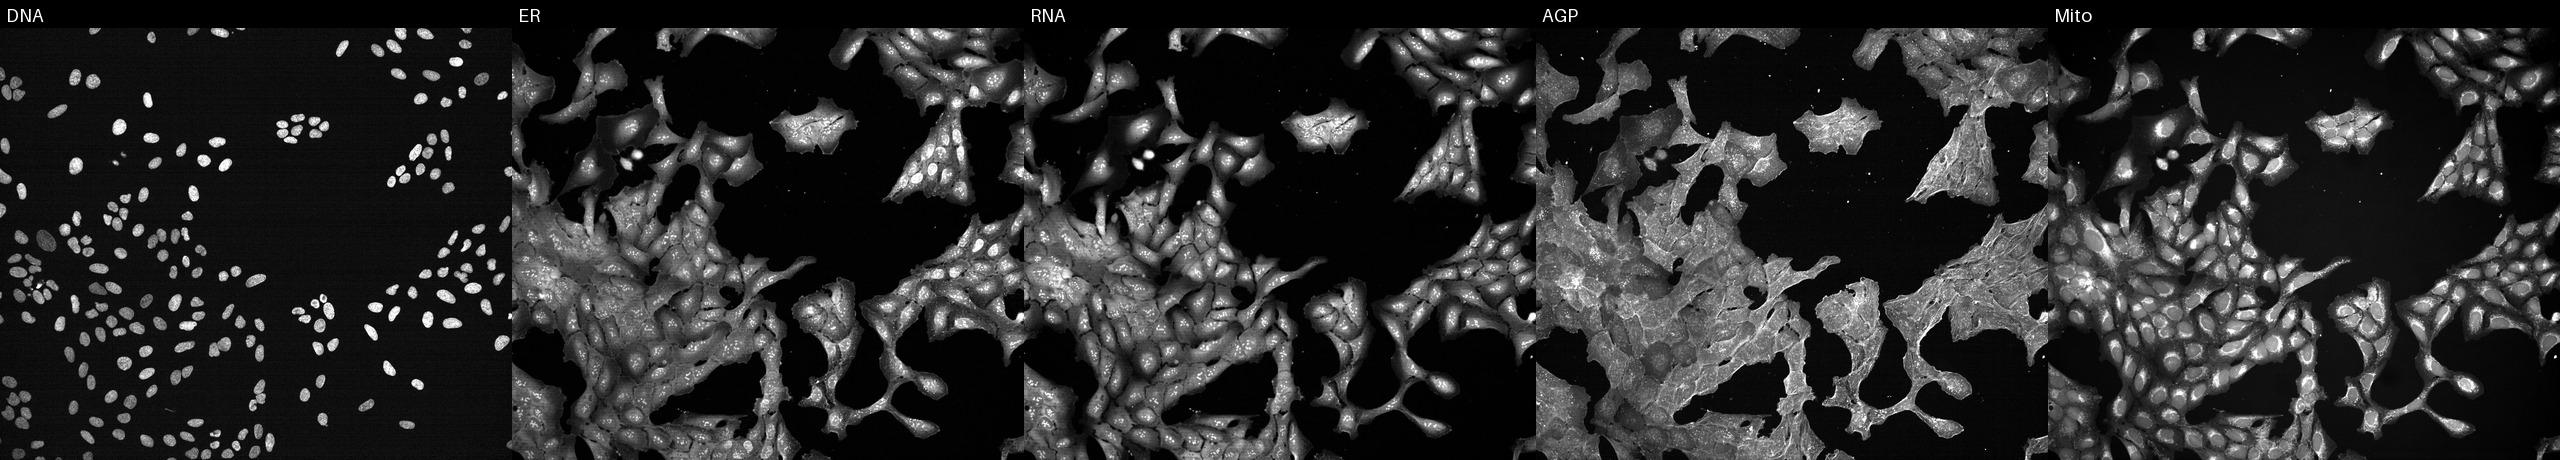
From left to right: DNA (nuclei); ER (endoplasmic reticulum); RNA (nucleoli and cytoplasmic RNA); AGP (actin cytoskeleton, Golgi, and plasma membrane); Mito (mitochondria). U2OS osteosarcoma cells treated with a small-molecule compound (InChIKey KRKNYBCHXYNGOX-UHFFFAOYSA-N). Cell Painting assay, JUMP-CP dataset.